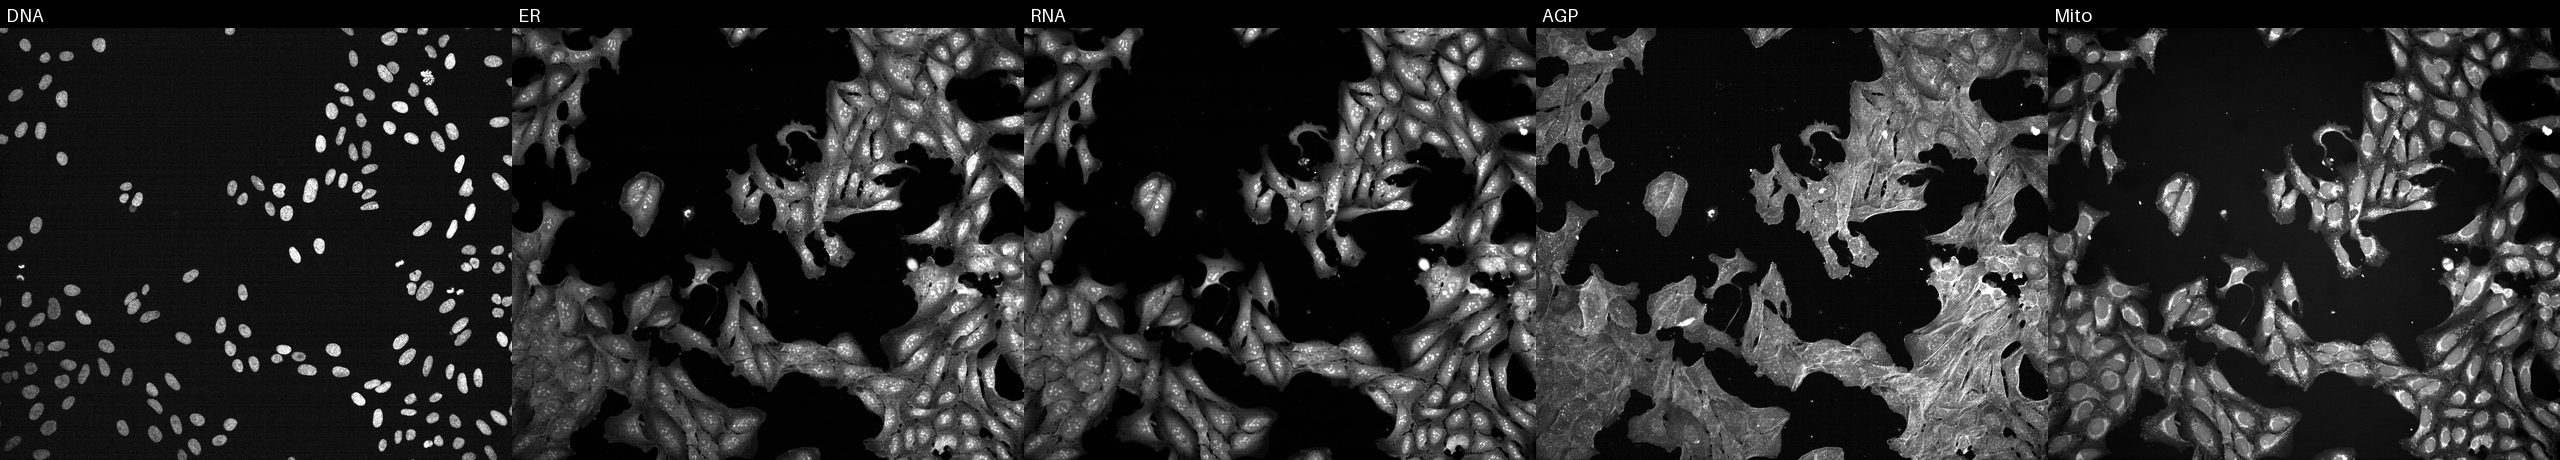
JUMP Cell Painting — TARGET2 plate. U2OS cells treated with a small-molecule compound. Channels (left→right): Hoechst 33342, concanavalin A, SYTO 14, phalloidin and WGA, MitoTracker.